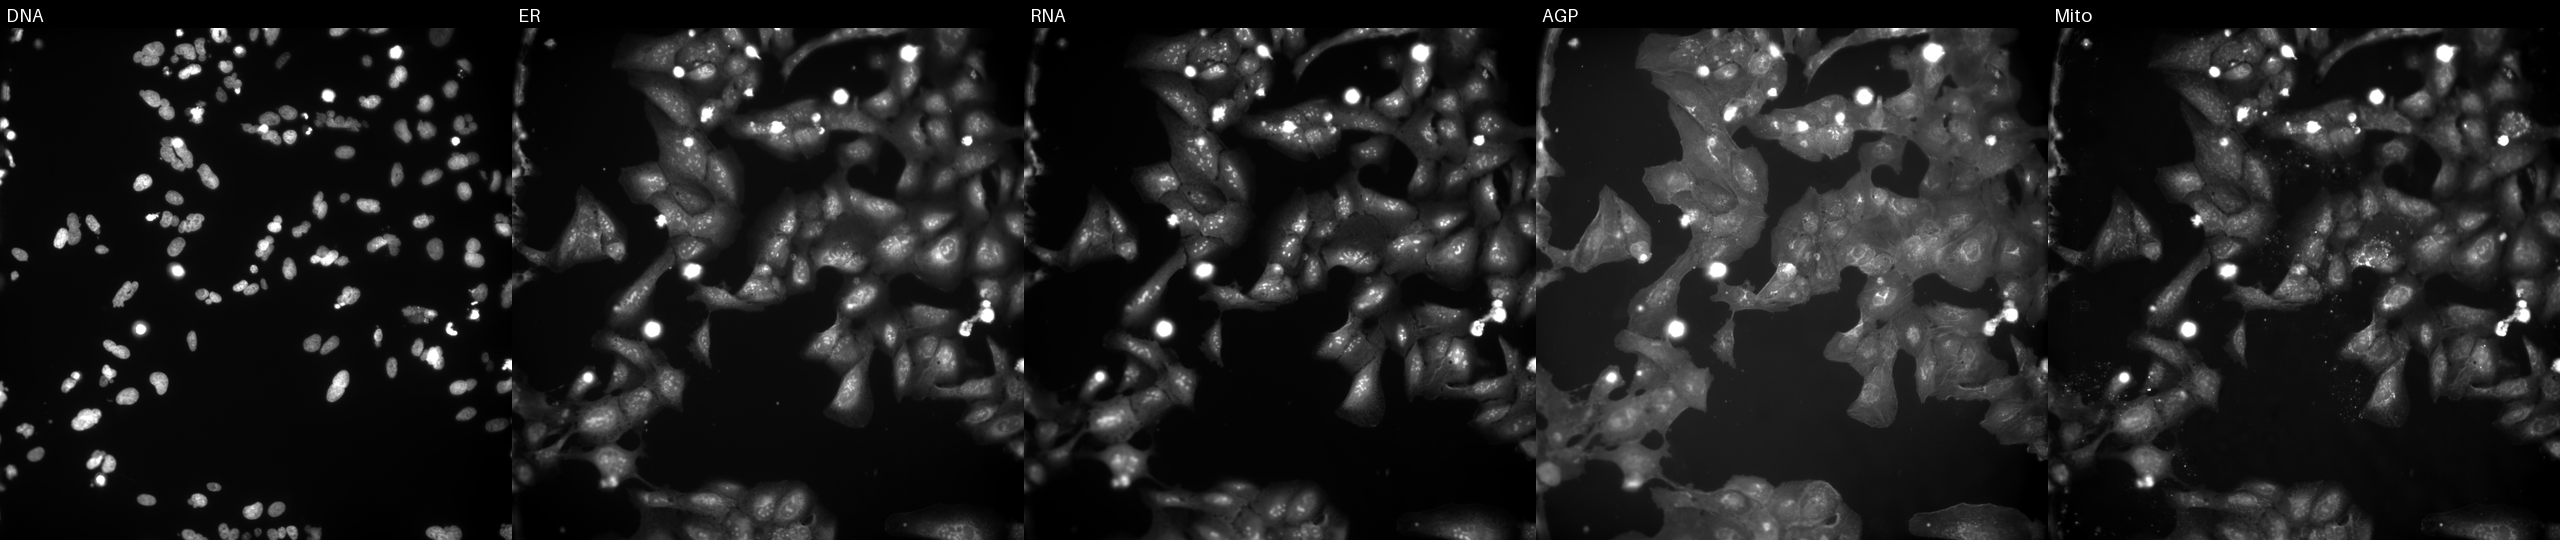
This image strip shows the five Cell Painting channels for a single field of U2OS cells perturbed with a small-molecule compound (InChIKey ZNXZEROSSIZRDH-UHFFFAOYSA-N). Channels (left→right): Hoechst 33342, concanavalin A, SYTO 14, phalloidin and WGA, MitoTracker.